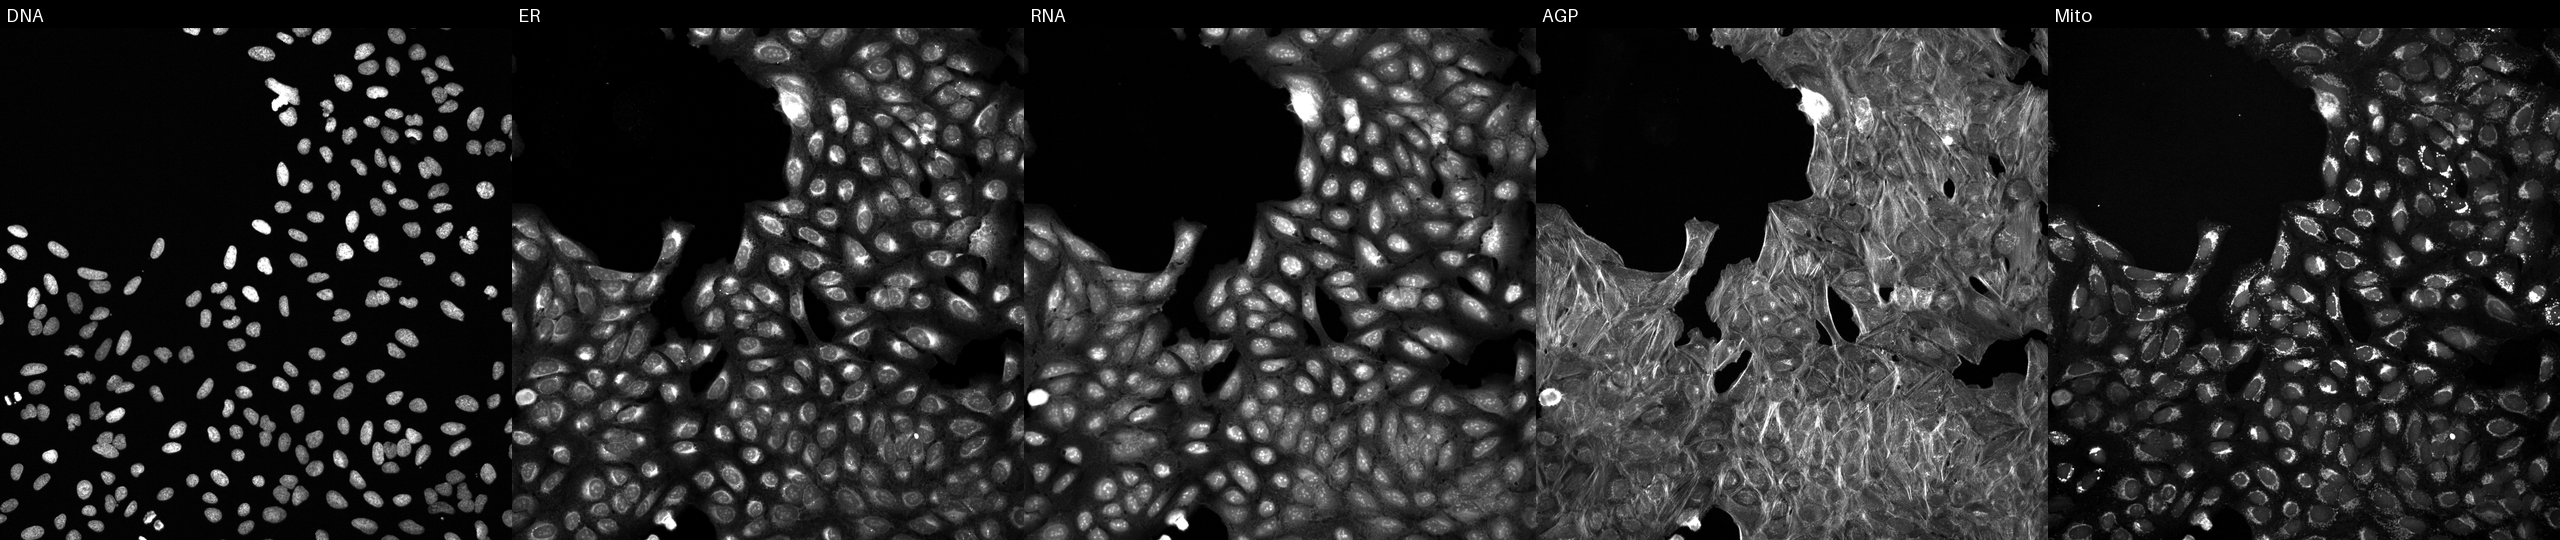
Channels (left→right): Hoechst 33342, concanavalin A, SYTO 14, phalloidin and WGA, MitoTracker. U2OS osteosarcoma cells exposed to a small-molecule compound (InChIKey ZIUDADZJCKGWKR-UHFFFAOYSA-N) [SMILES: Cc1cc(-c2ccc3c(c2)CCC3N2CC3(CCN(C(=O)Cc4cn5cc(C)sc5n4)CC3)C2)ncn1] (JUMP id JCP2022_113600). Cell Painting assay, JUMP-CP dataset. Source 6, plate 110000293081, well A24.